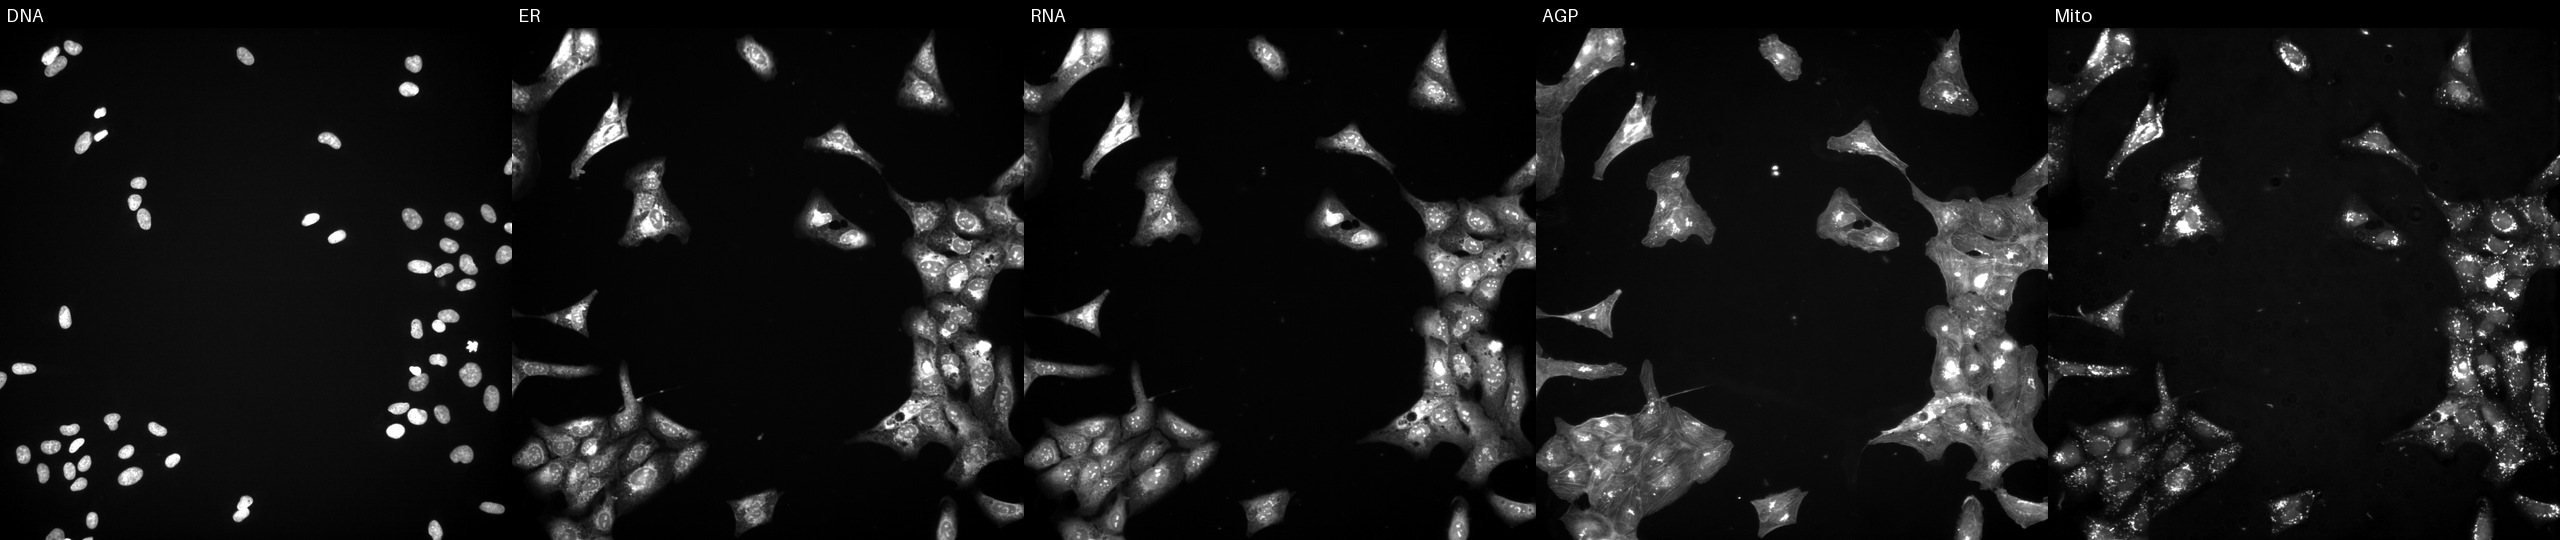
Five-channel Cell Painting image of U2OS cells perturbed with a small-molecule compound (InChIKey QNRODODTMXCRKU-UHFFFAOYSA-N). The five panels, left to right, show DNA (nuclei); ER (endoplasmic reticulum); RNA (nucleoli and cytoplasmic RNA); AGP (actin cytoskeleton, Golgi, and plasma membrane); Mito (mitochondria). Source 3, plate JCPQC052, well O13.